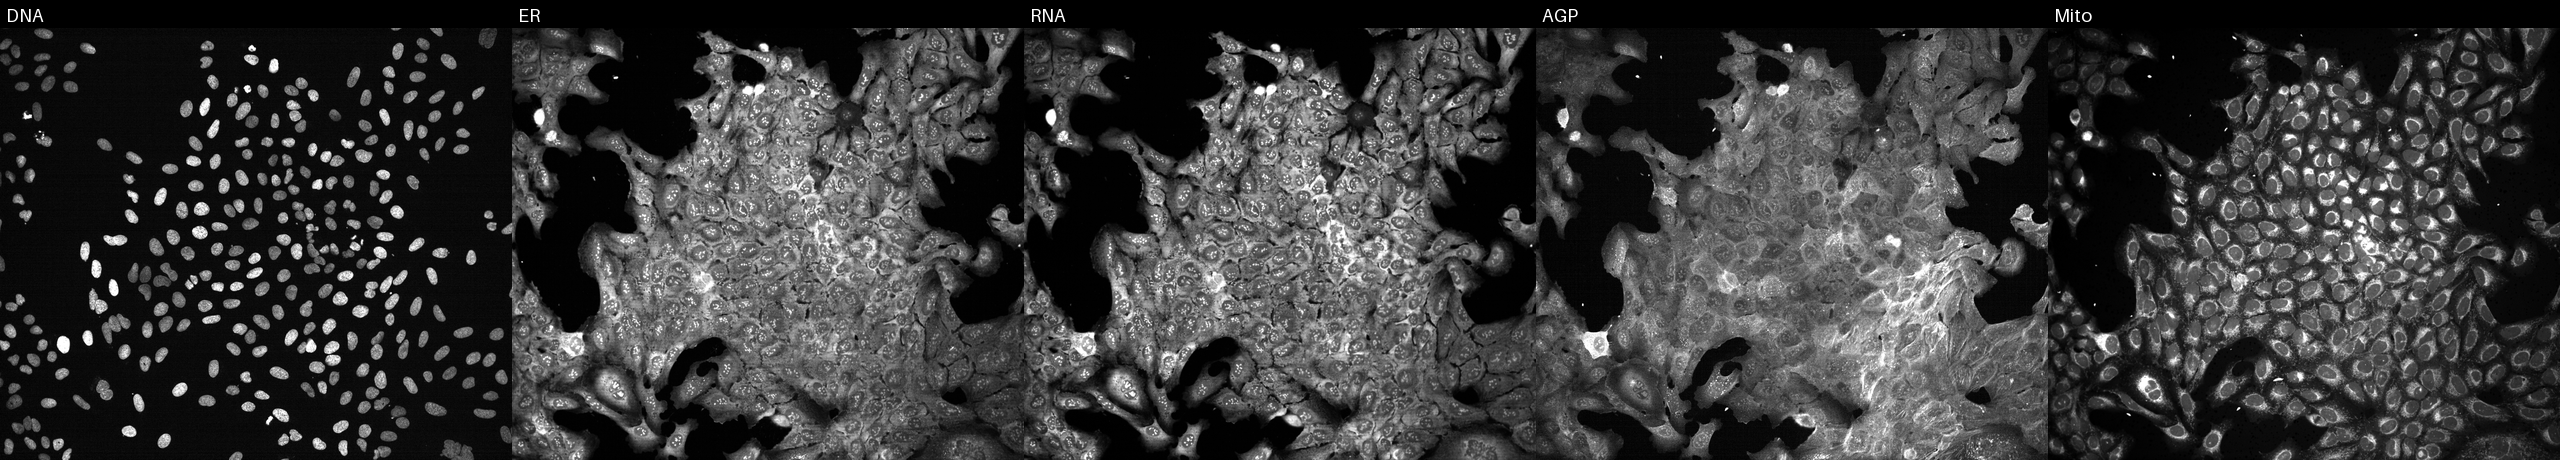
JUMP Cell Painting — CRISPR plate. U2OS cells following CRISPR knockout of DFFA. Channels (left→right): DNA (nuclei); ER (endoplasmic reticulum); RNA (nucleoli and cytoplasmic RNA); AGP (actin cytoskeleton, Golgi, and plasma membrane); Mito (mitochondria).